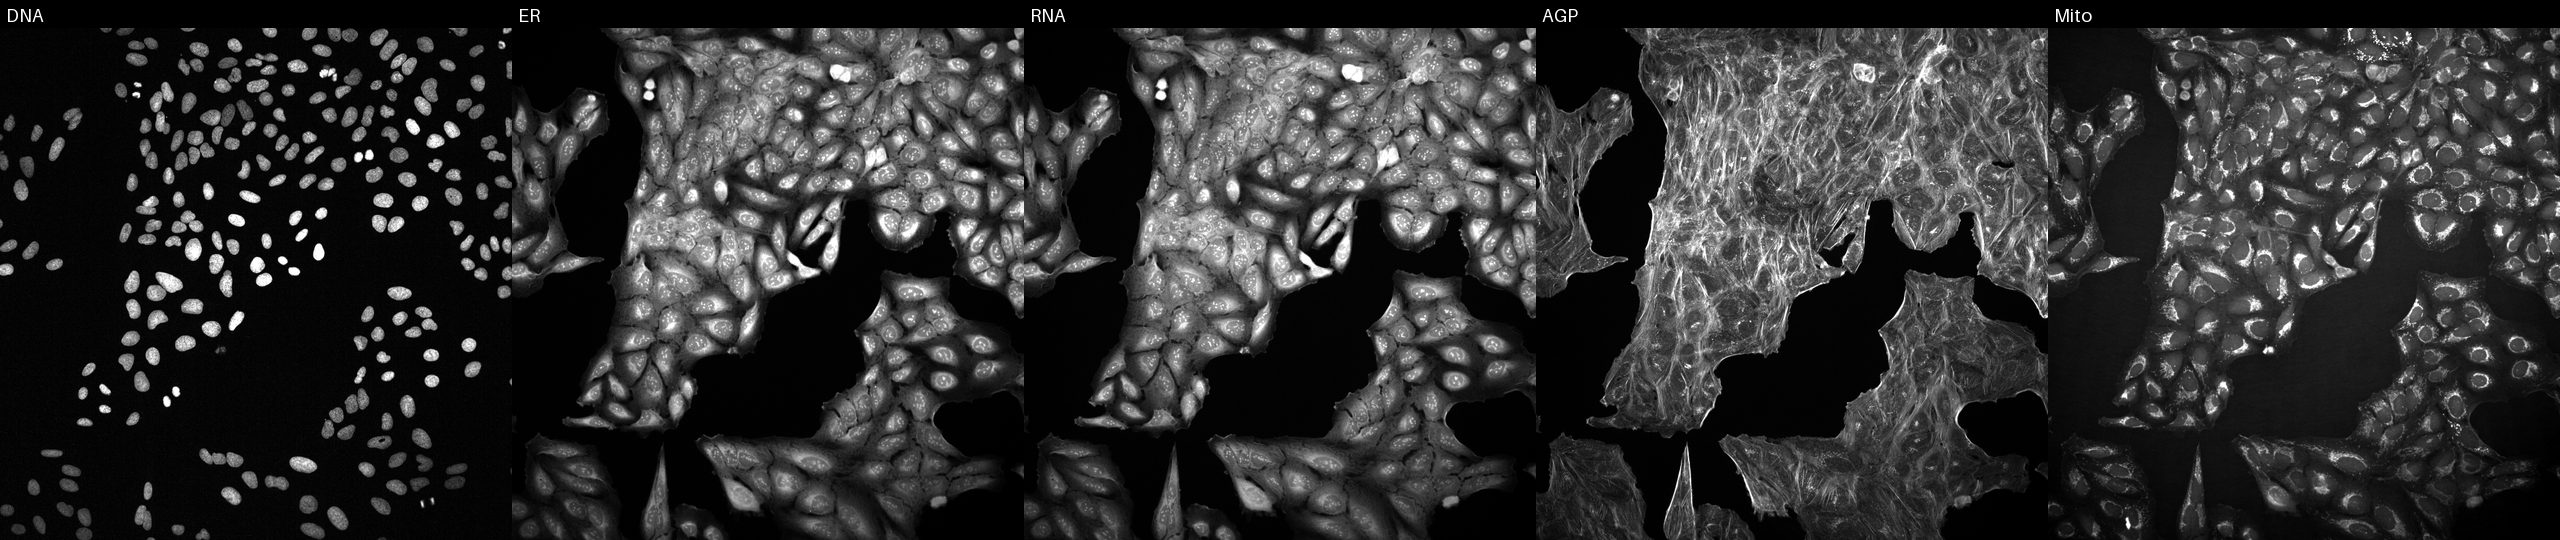
This image strip shows the five Cell Painting channels for a single field of U2OS cells exposed to a small-molecule compound (InChIKey OYDXOLQVSHDCIJ-UHFFFAOYSA-N). The five panels, left to right, show DNA, ER, RNA, AGP, and Mito. Source 2, plate 1053601763, well M14.